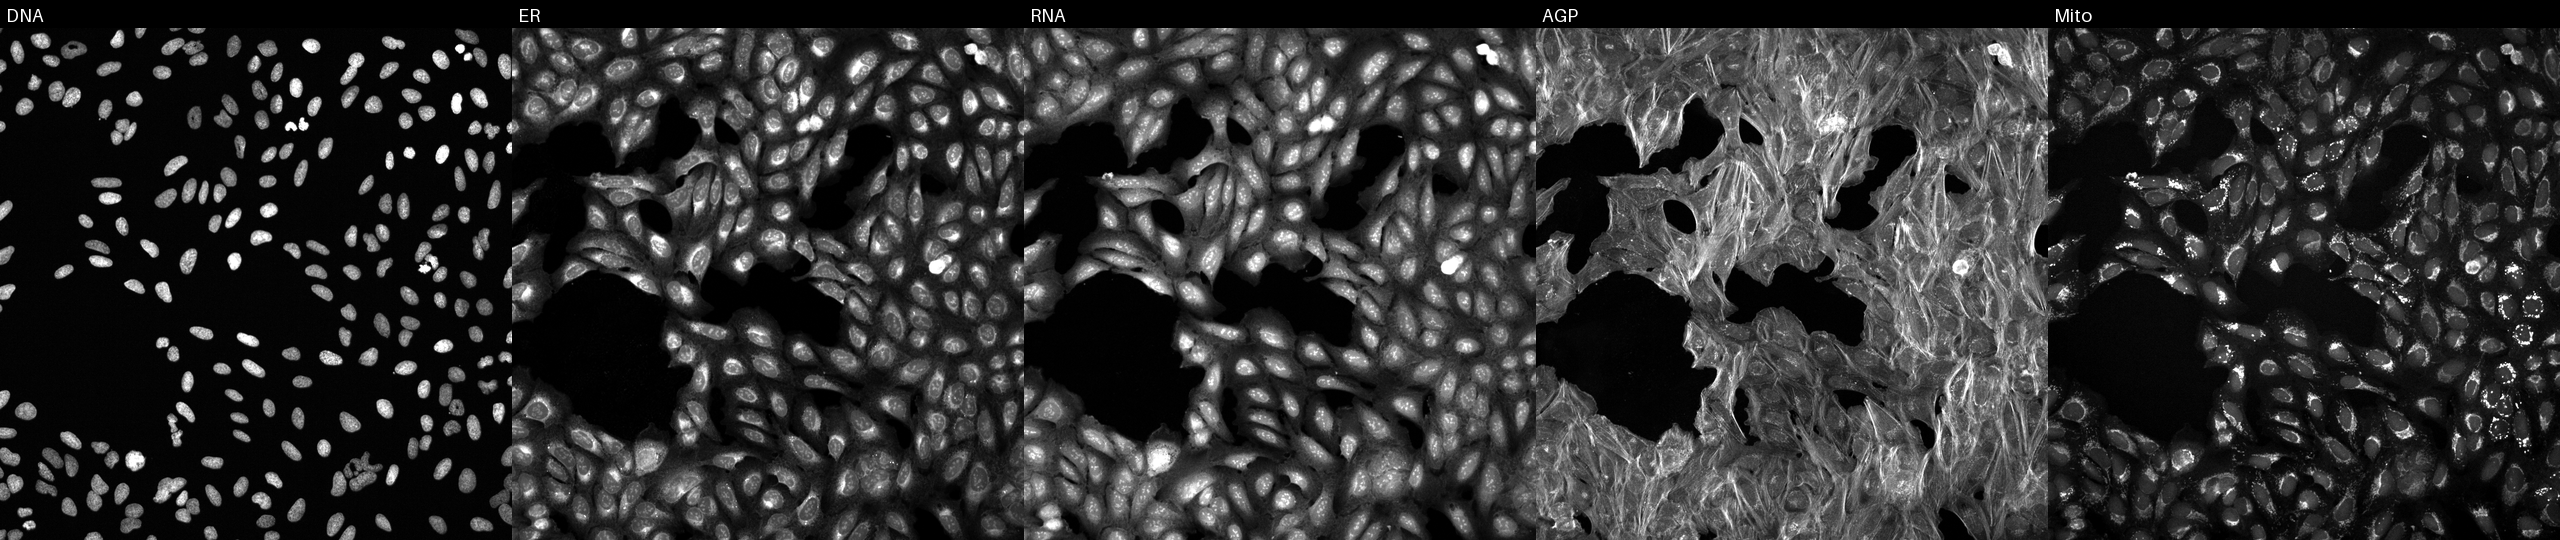
High-content fluorescence microscopy (Cell Painting). Cell line: U2OS. Perturbation: perturbed with a small-molecule compound. From left to right: DNA (nuclei); ER (endoplasmic reticulum); RNA (nucleoli and cytoplasmic RNA); AGP (actin cytoskeleton, Golgi, and plasma membrane); Mito (mitochondria).